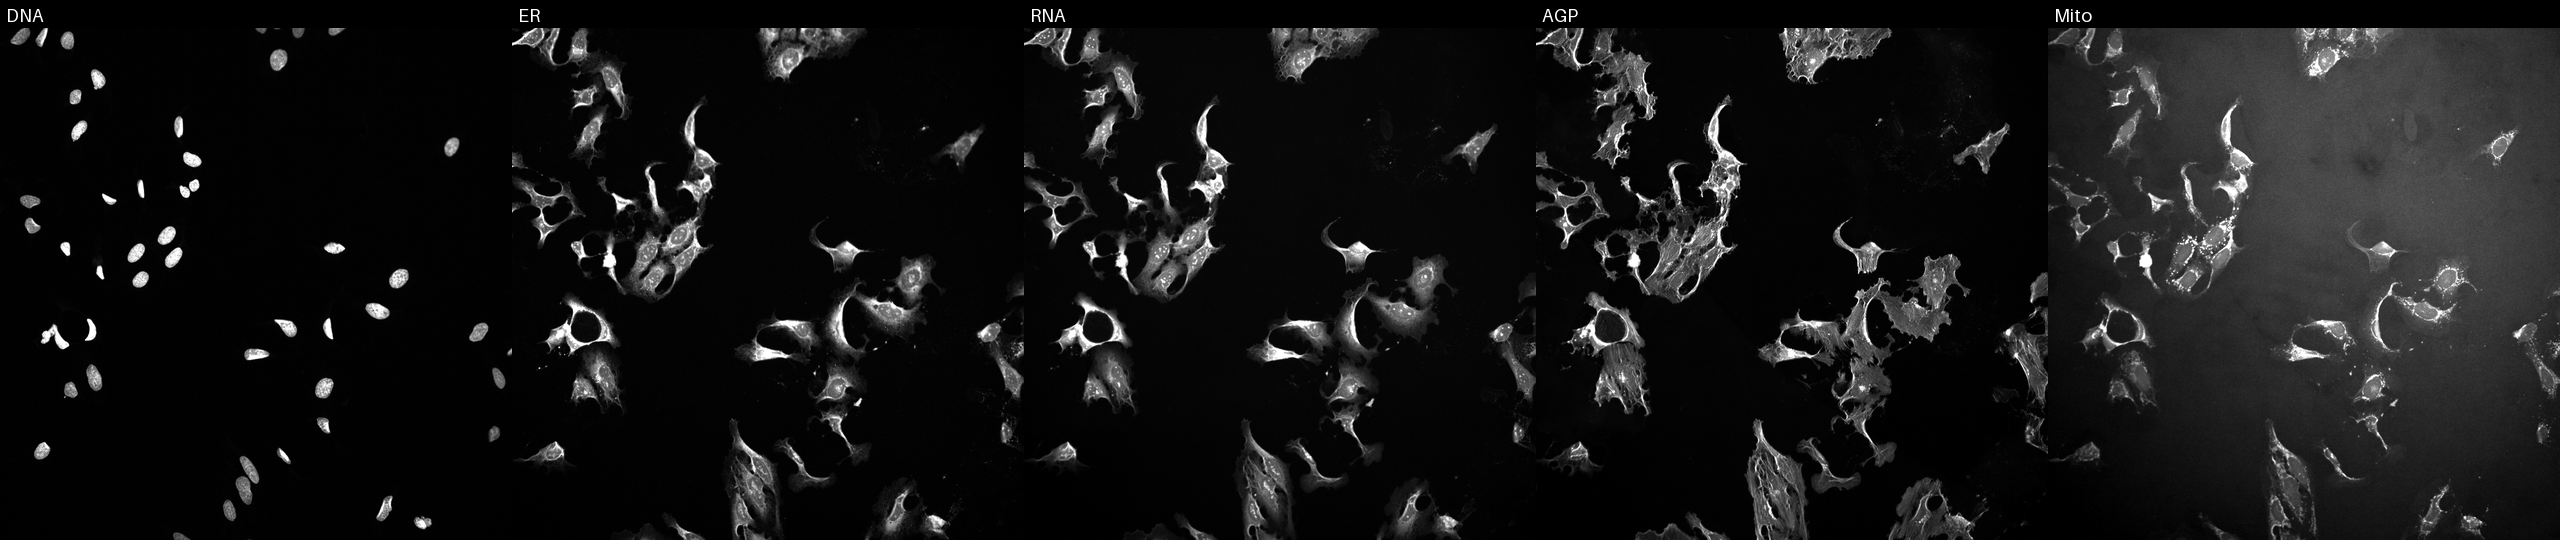
JUMP Cell Painting — COMPOUND plate. U2OS cells treated with FK-866 (positive-control compound). From left to right: DNA, ER, RNA, AGP, and Mito. Source 10, plate Dest210531-152324, well D01.